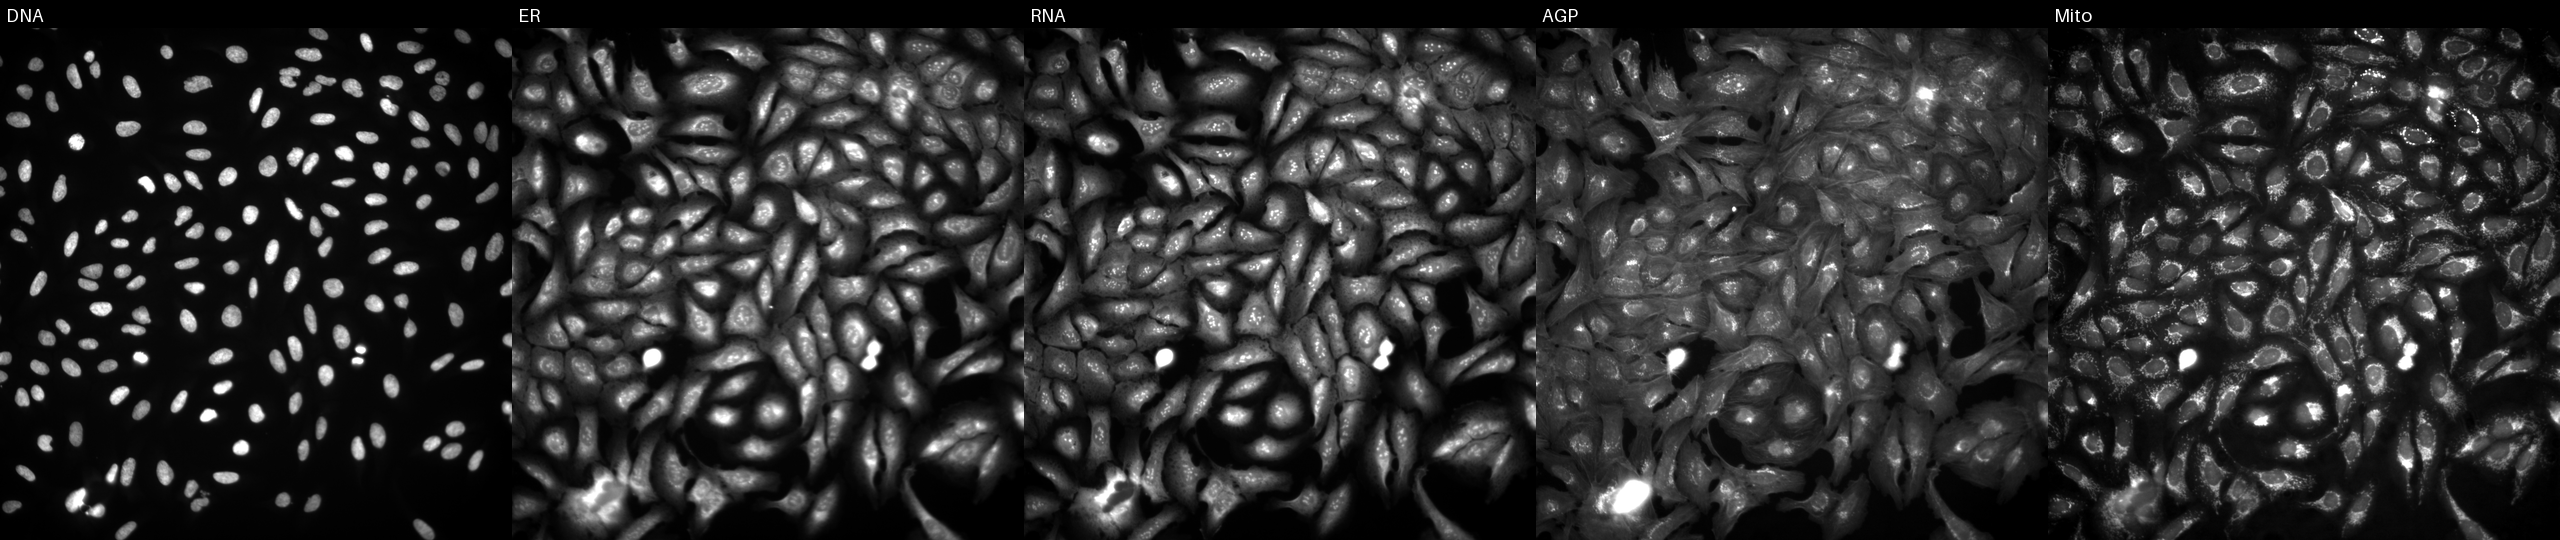
U2OS cells, Cell Painting assay, transduced with an ORF construct for TOR3A. Panels show, left to right, DNA (nuclei); ER (endoplasmic reticulum); RNA (nucleoli and cytoplasmic RNA); AGP (actin cytoskeleton, Golgi, and plasma membrane); Mito (mitochondria). Each panel is percentile-stretched 16-bit fluorescence. Source 4, plate BR00124787, well A17.